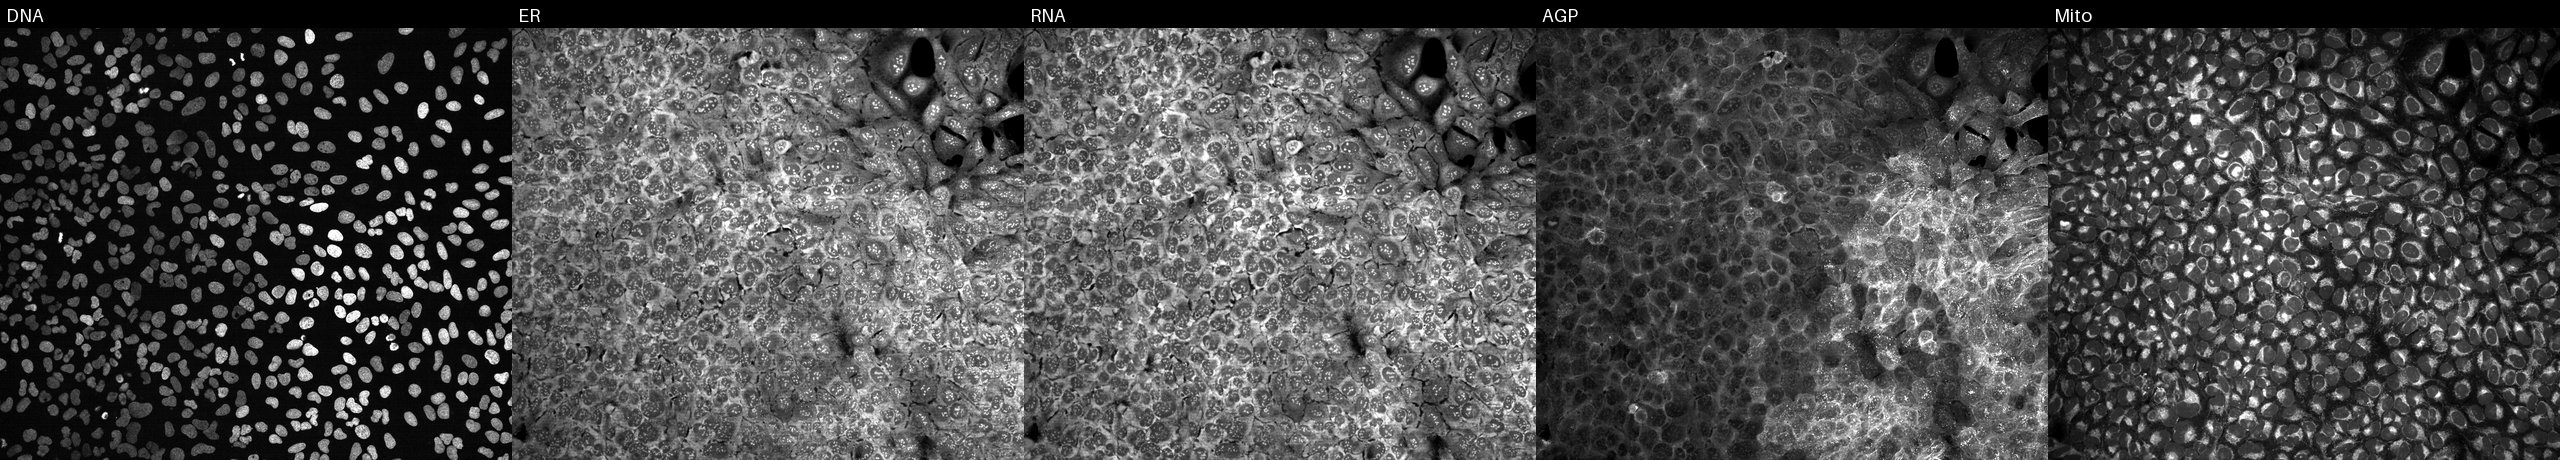
Five-channel Cell Painting image of U2OS cells exposed to the positive-control compound aloxistatin. Panels show, left to right, Hoechst 33342, concanavalin A, SYTO 14, phalloidin and WGA, MitoTracker.